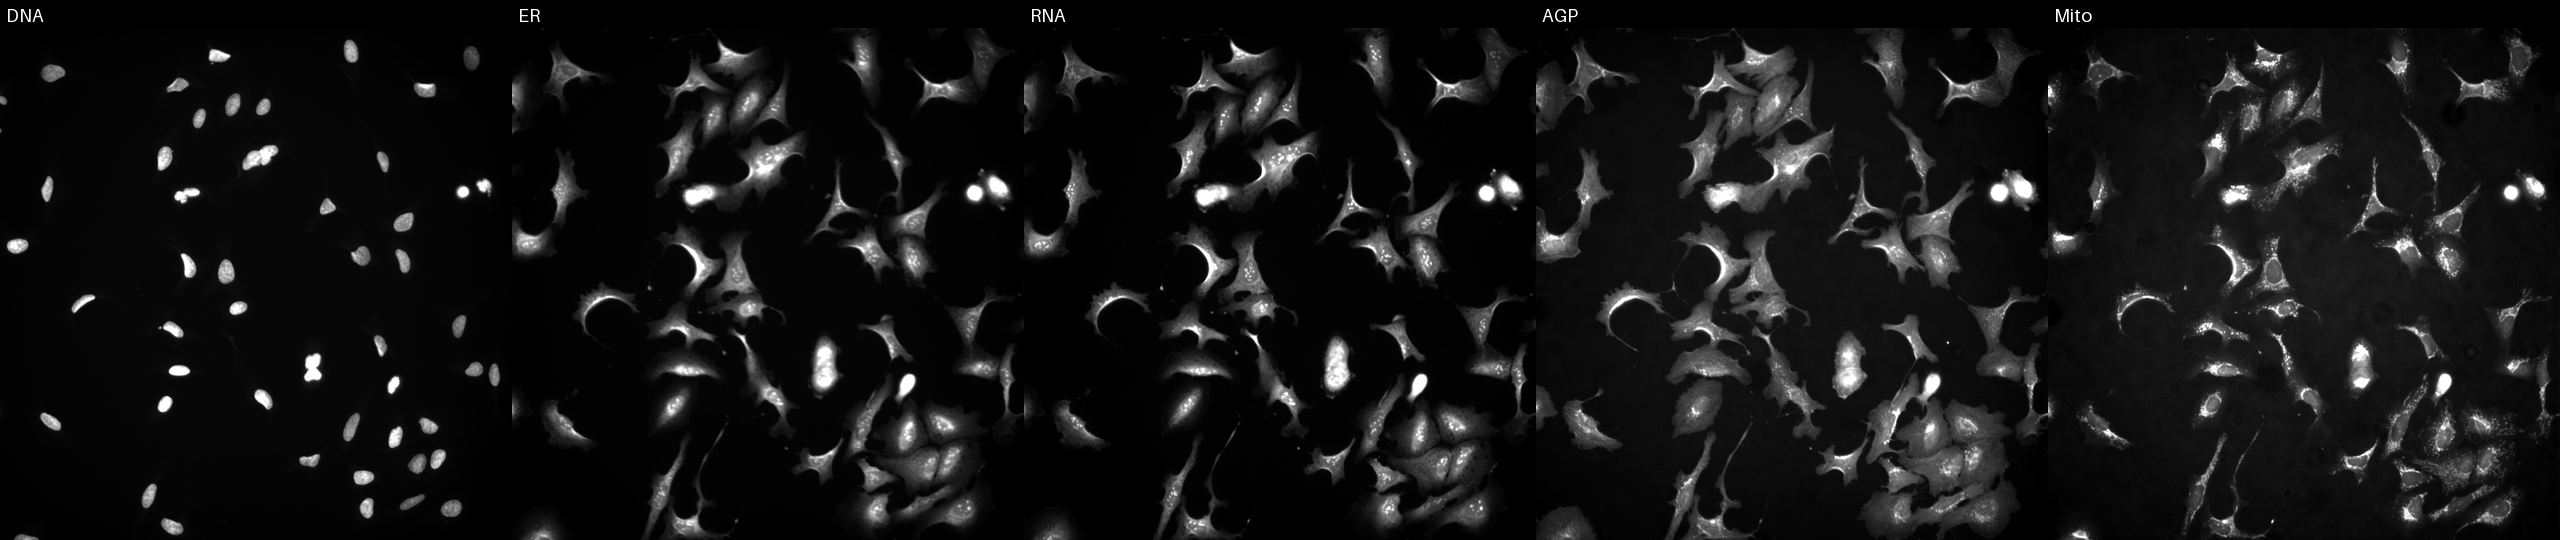
This image strip shows the five Cell Painting channels for a single field of U2OS cells overexpressing HDHD3 via ORF transduction (JUMP id JCP2022_903994). From left to right: DNA (nuclei); ER (endoplasmic reticulum); RNA (nucleoli and cytoplasmic RNA); AGP (actin cytoskeleton, Golgi, and plasma membrane); Mito (mitochondria). Source 4, plate BR00124787, well J10.